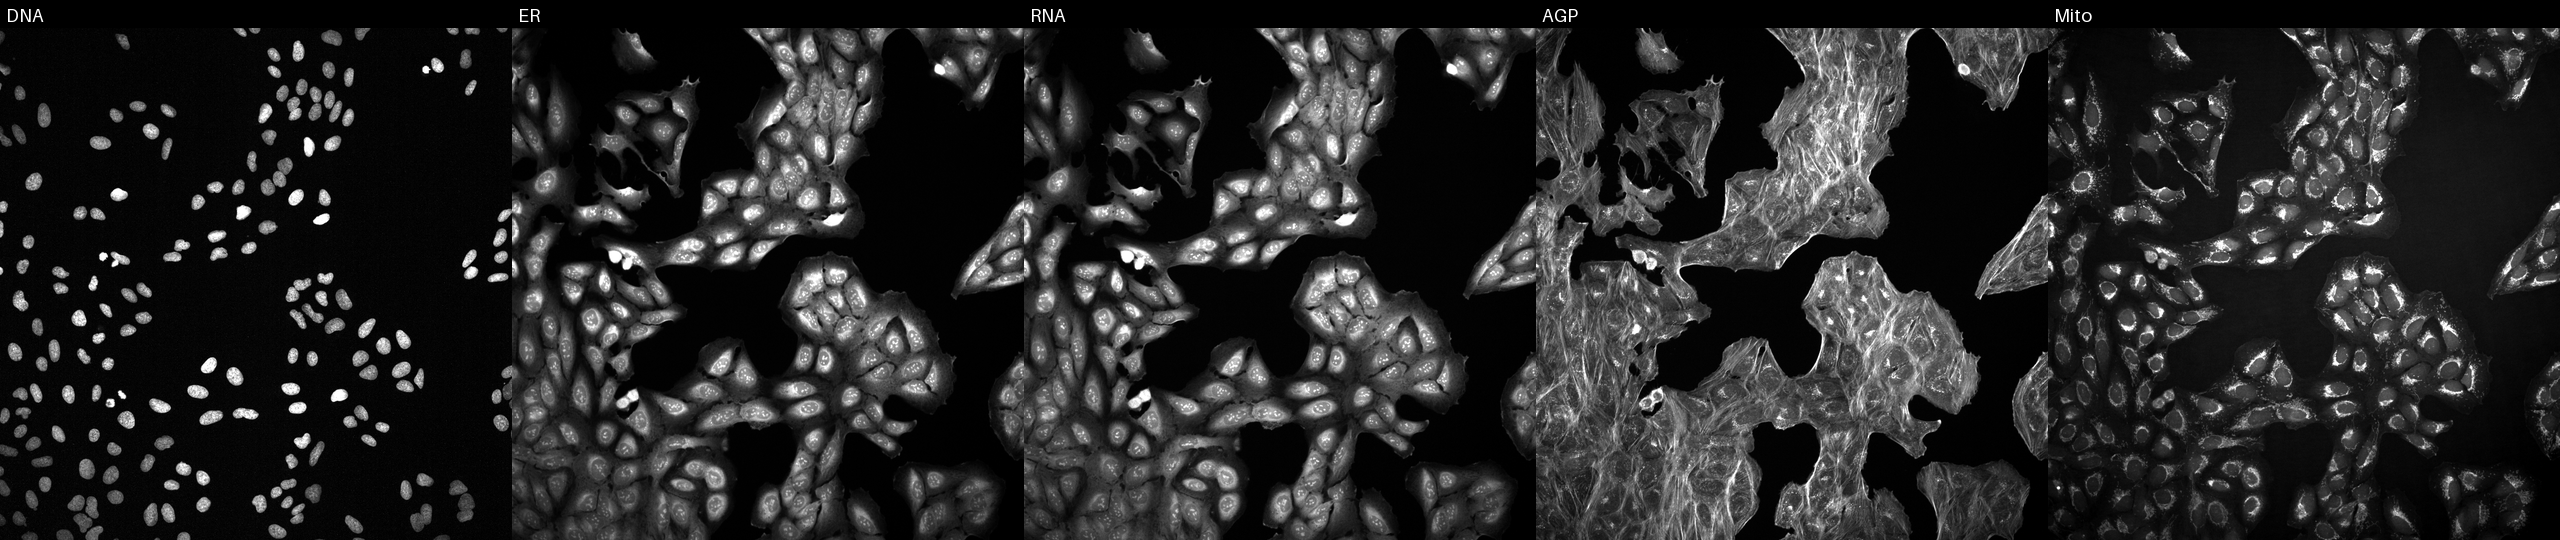
This image strip shows the five Cell Painting channels for a single field of U2OS cells with an unidentified perturbation (not annotated in JUMP metadata). From left to right: DNA, ER, RNA, AGP, and Mito.